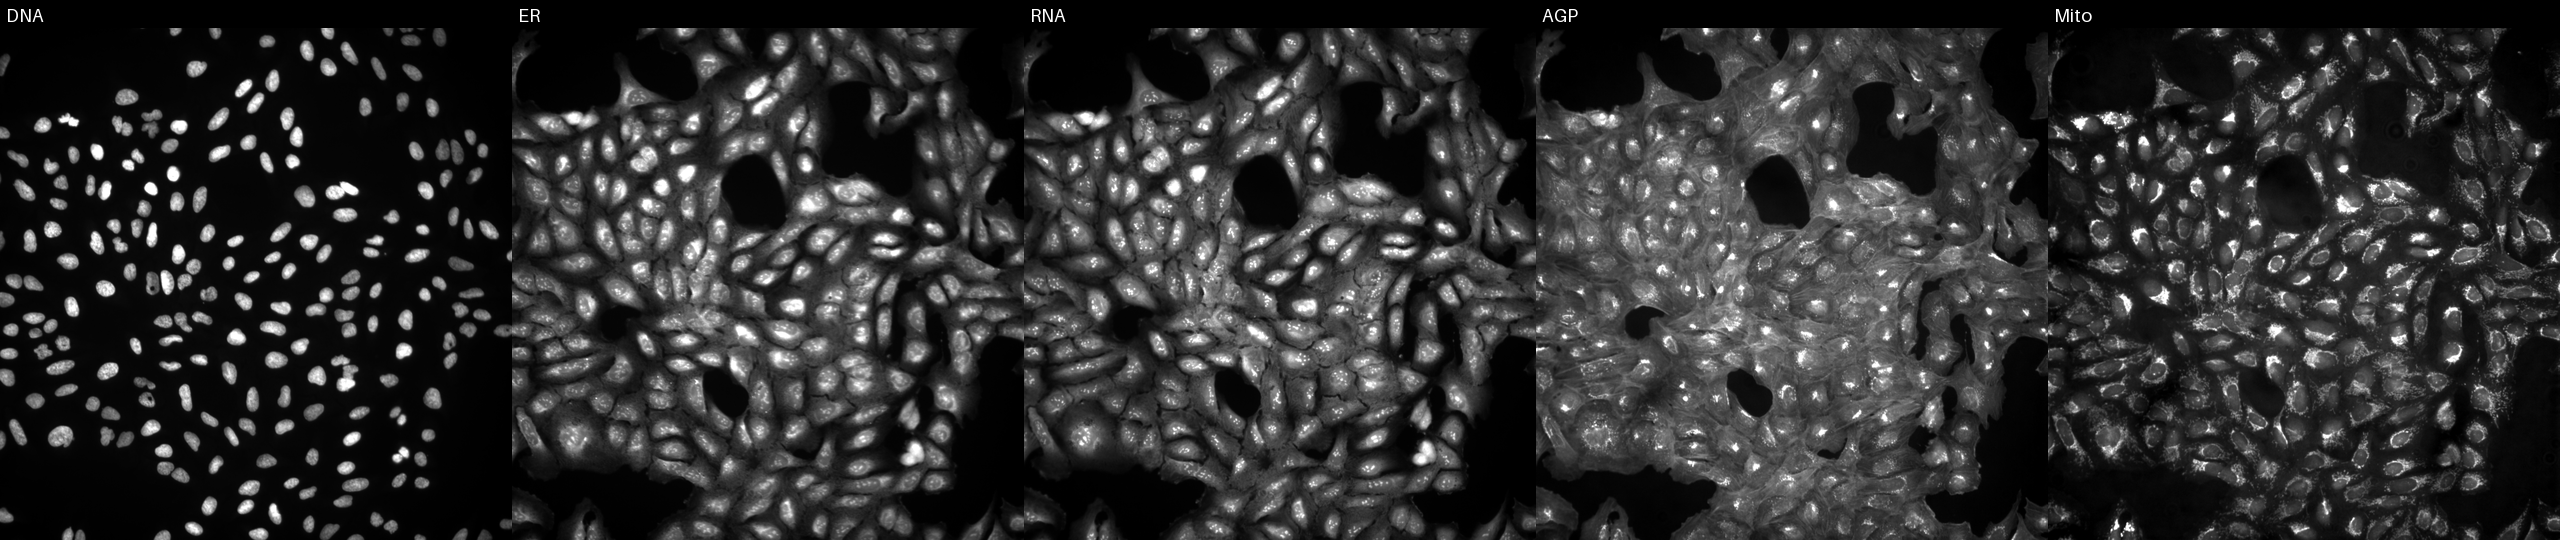
From left to right: Hoechst 33342, concanavalin A, SYTO 14, phalloidin and WGA, MitoTracker. U2OS osteosarcoma cells untreated (empty-well control). Cell Painting assay, JUMP-CP dataset.